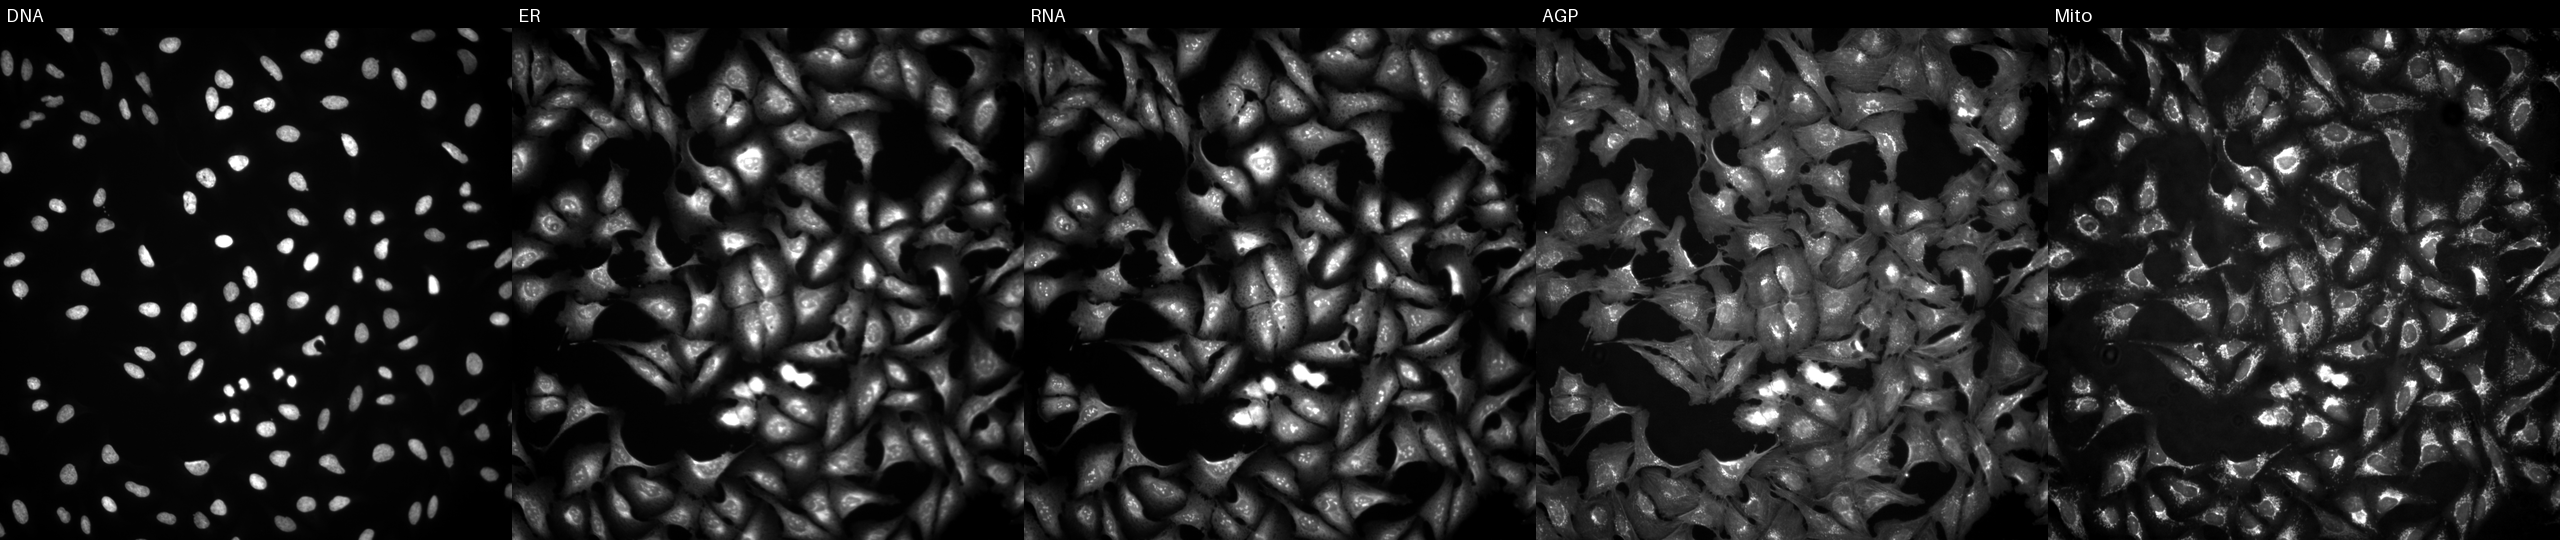
U2OS cells, Cell Painting assay, overexpressing CYSTM1 via ORF transduction (JUMP id JCP2022_914997). The five panels, left to right, show Hoechst 33342, concanavalin A, SYTO 14, phalloidin and WGA, MitoTracker. Each panel is percentile-stretched 16-bit fluorescence. Source 4, plate BR00124787, well A23.